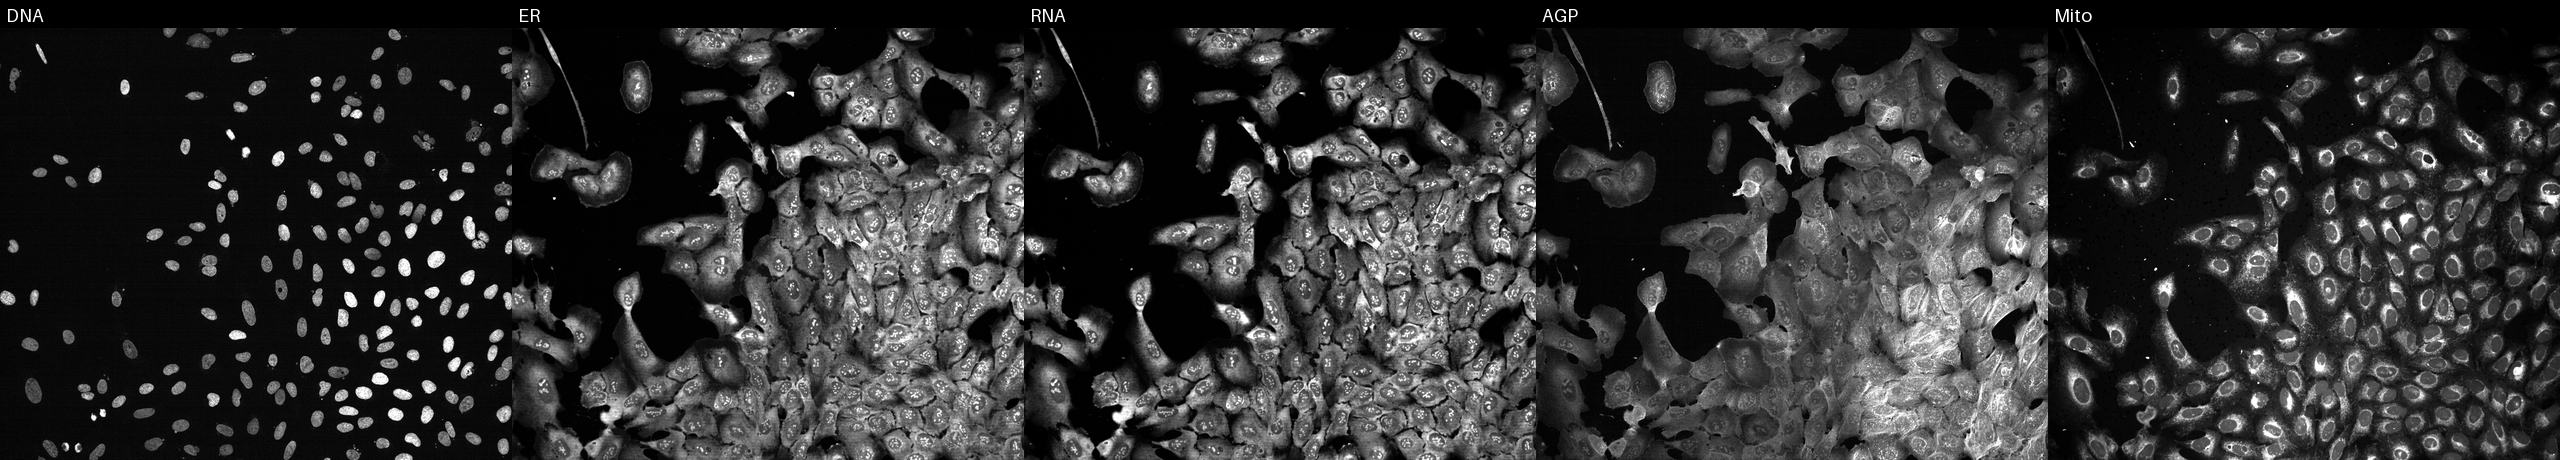
Five-channel Cell Painting image of U2OS cells following CRISPR knockout of ARL2. The five panels, left to right, show DNA, ER, RNA, AGP, and Mito.